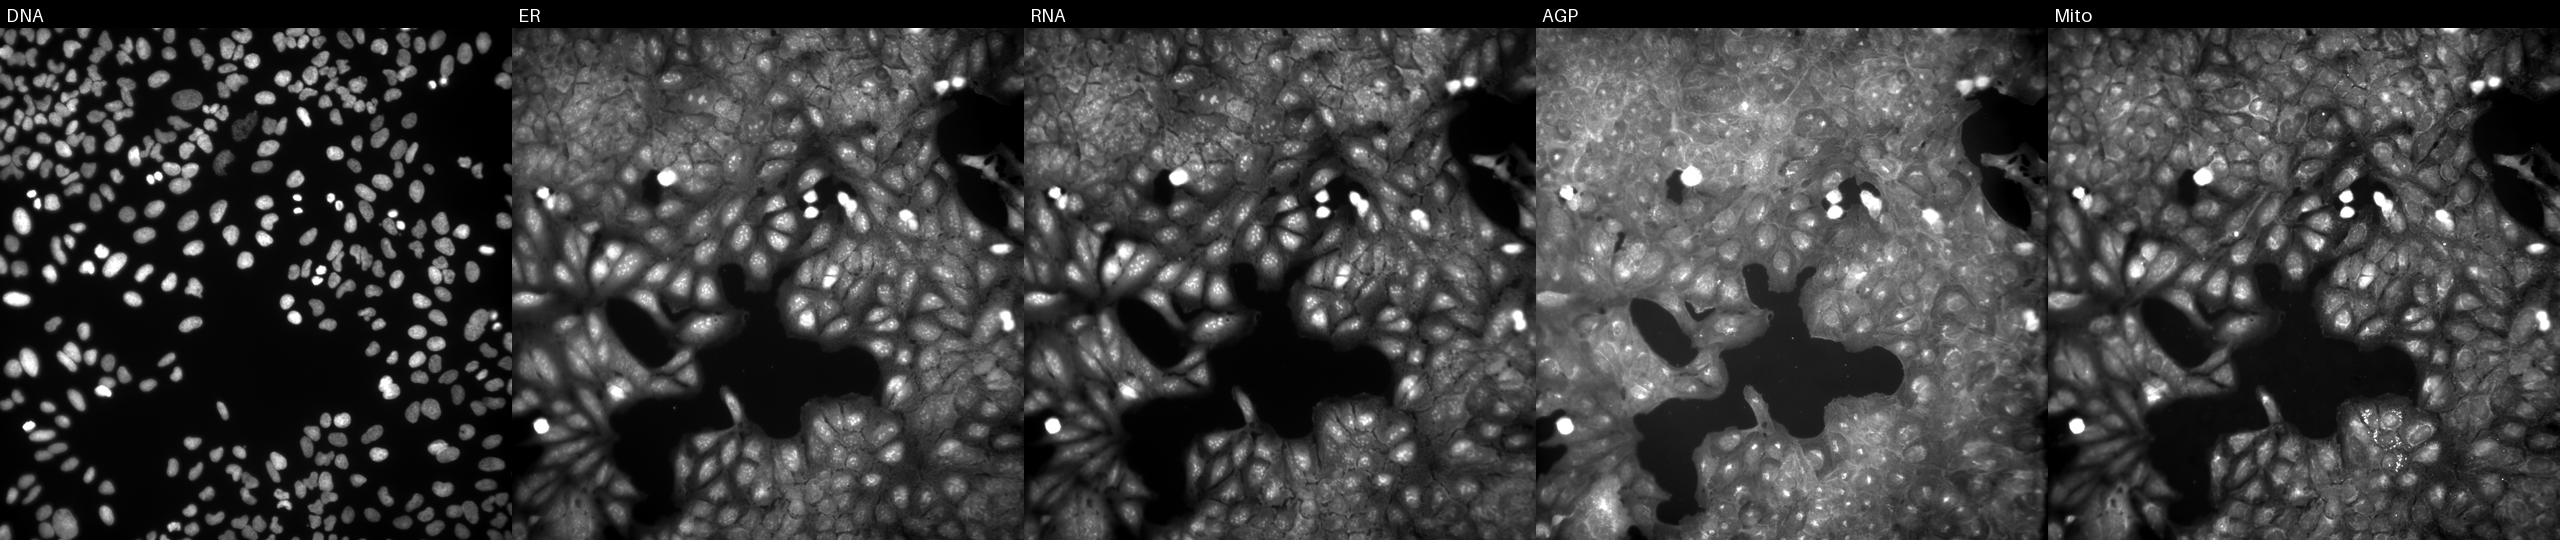
The five panels, left to right, show DNA, ER, RNA, AGP, and Mito. U2OS osteosarcoma cells treated with DMSO vehicle only (negative control). Cell Painting assay, JUMP-CP dataset.